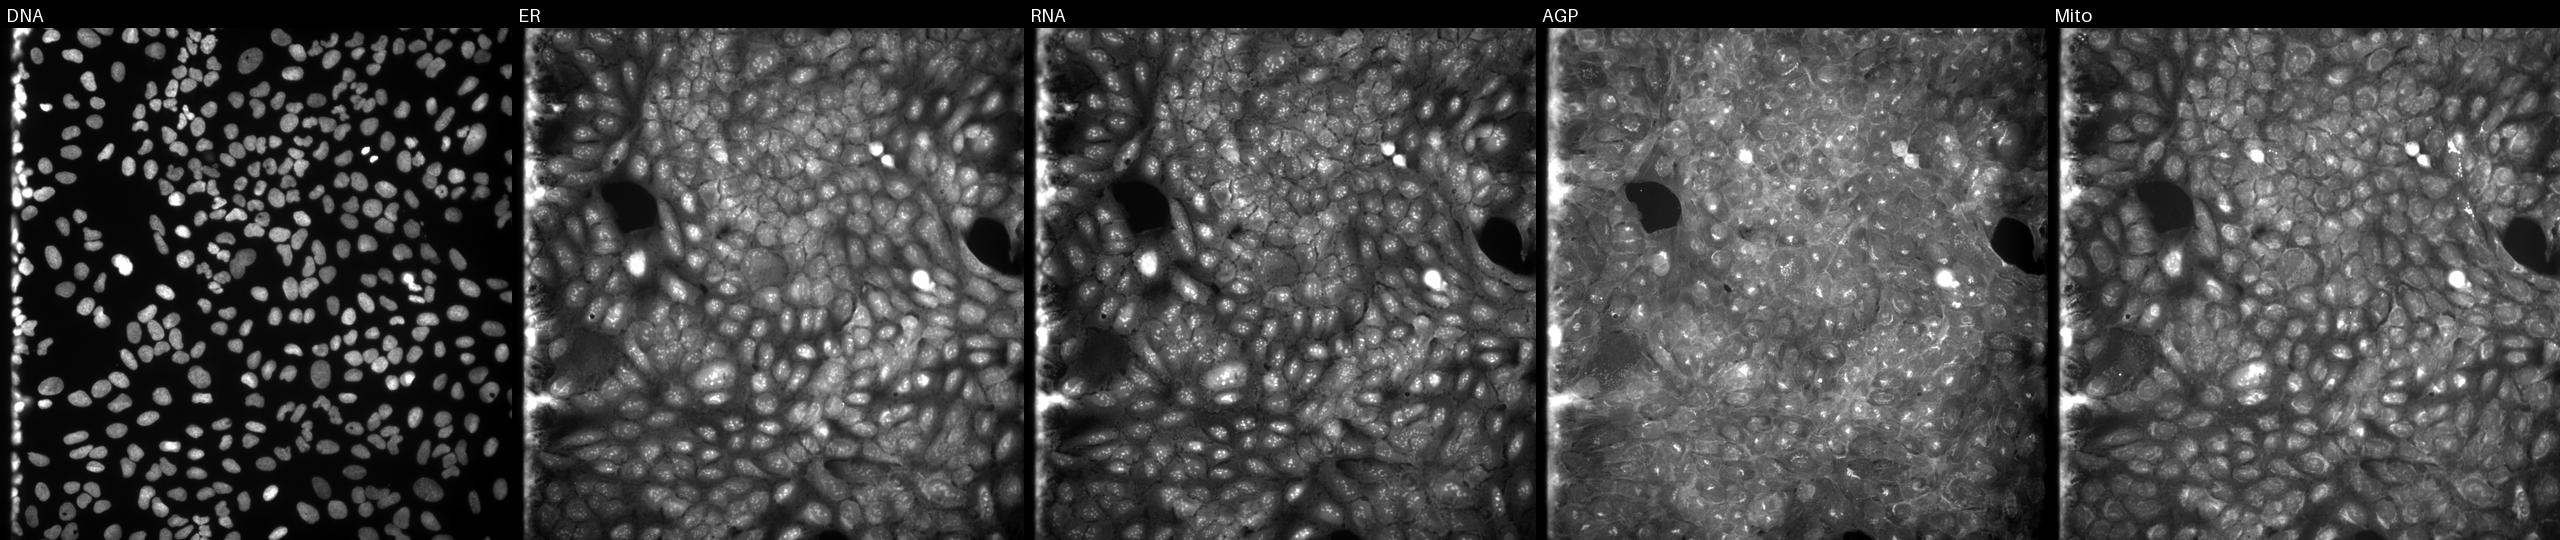
U2OS cells, Cell Painting assay, exposed to a small-molecule compound. Panels show, left to right, Hoechst 33342, concanavalin A, SYTO 14, phalloidin and WGA, MitoTracker. Each panel is percentile-stretched 16-bit fluorescence. Source 9, plate GR00003381, well F13.